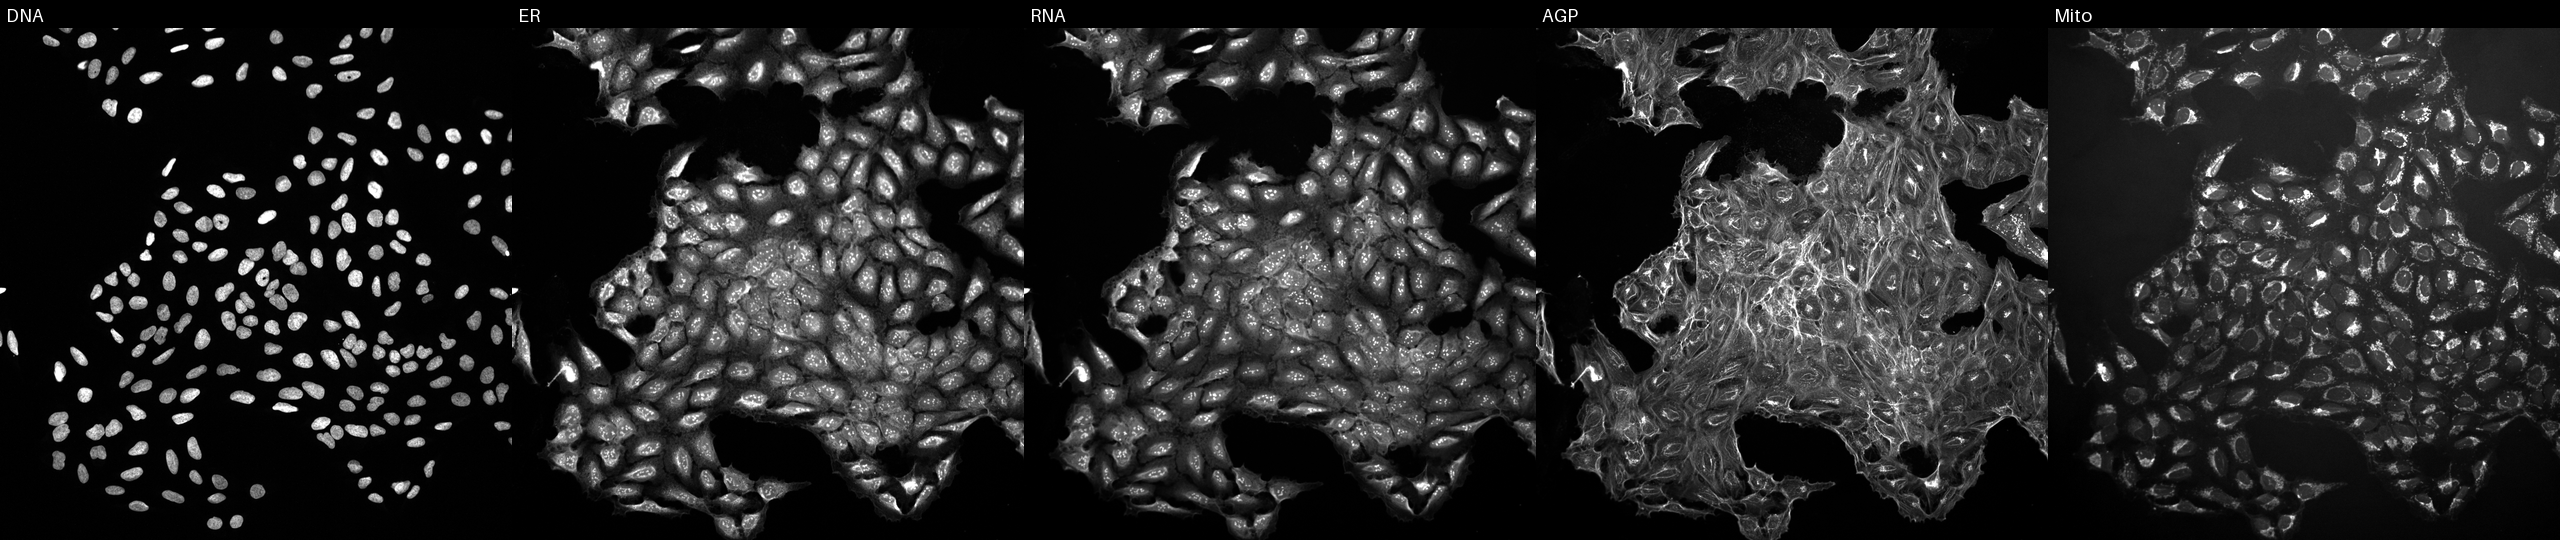
The five panels, left to right, show Hoechst 33342, concanavalin A, SYTO 14, phalloidin and WGA, MitoTracker. U2OS osteosarcoma cells treated with a small-molecule compound (InChIKey HGVDHZBSSITLCT-UHFFFAOYSA-N). Cell Painting assay, JUMP-CP dataset.